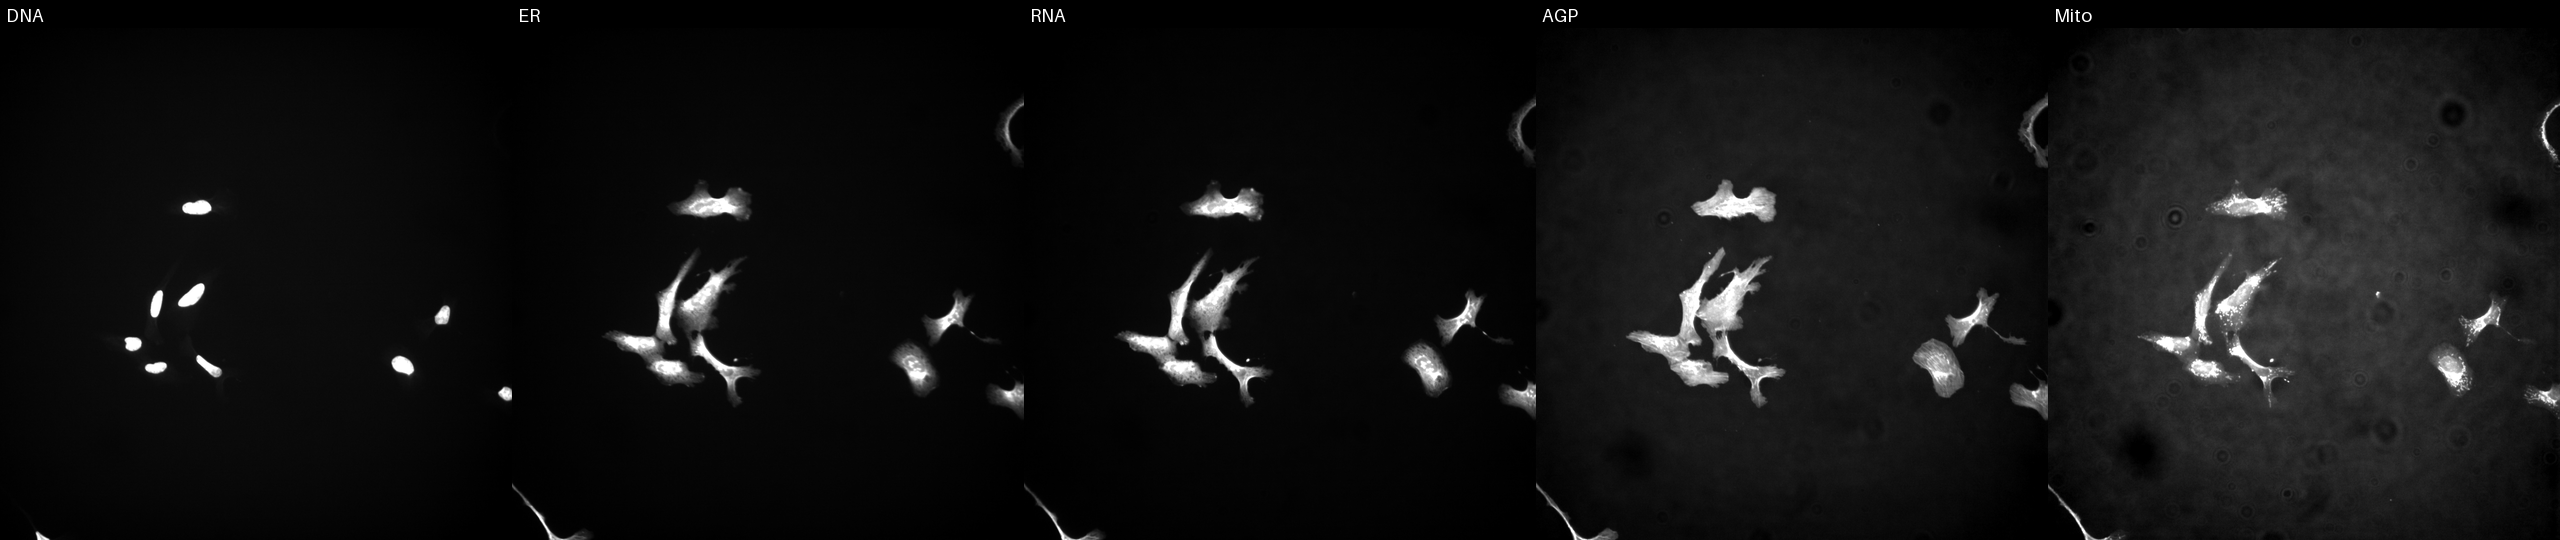
This image strip shows the five Cell Painting channels for a single field of U2OS cells overexpressing NDUFB1 via ORF transduction. The five panels, left to right, show DNA, ER, RNA, AGP, and Mito.